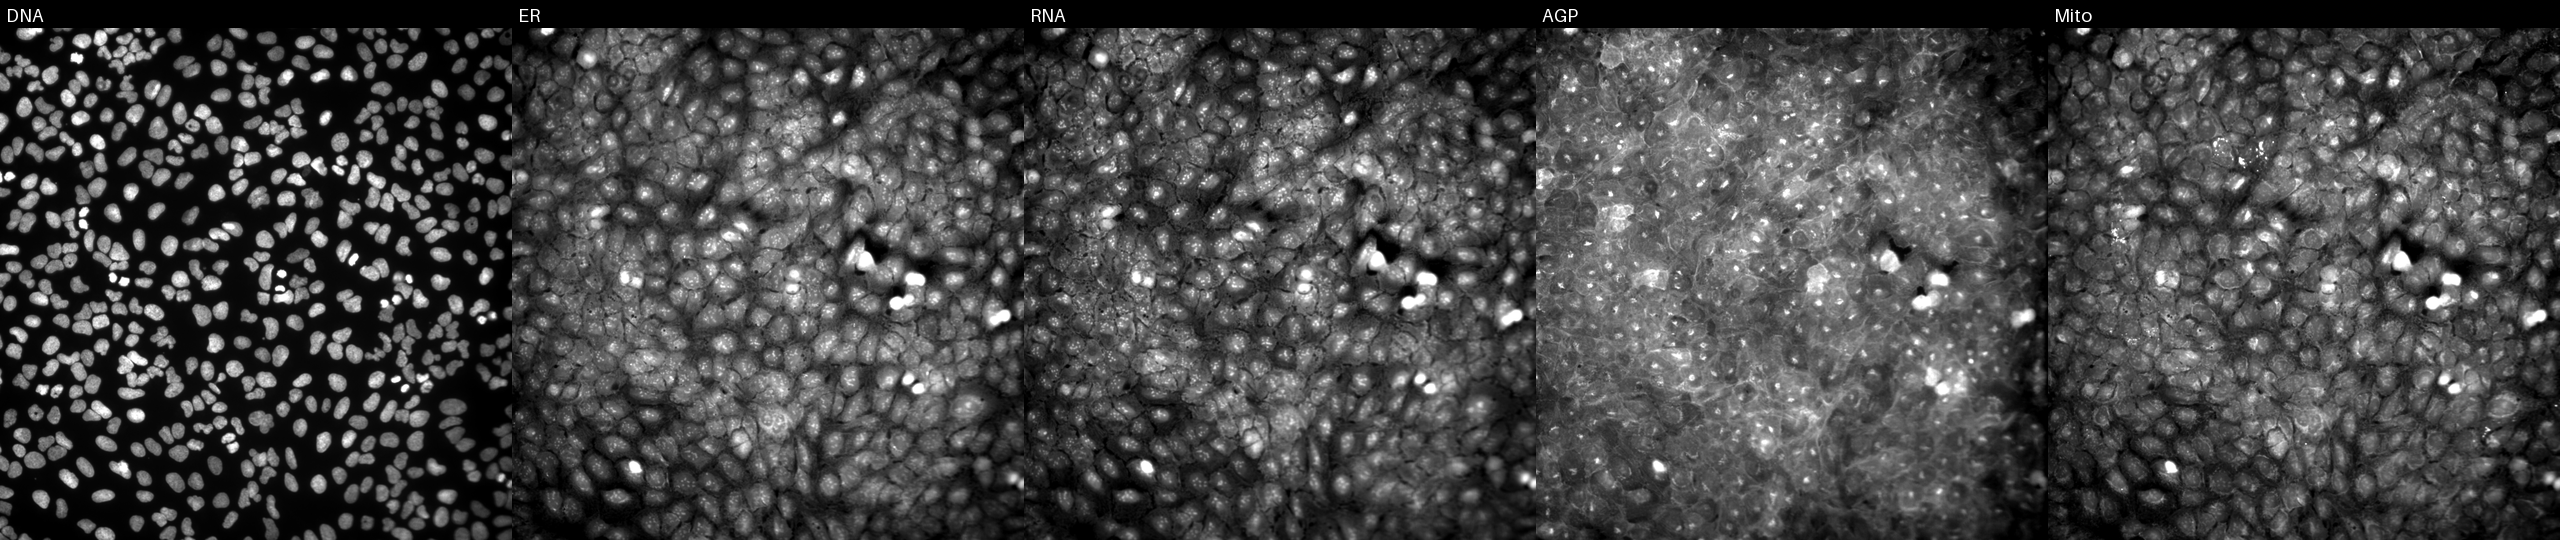
This image strip shows the five Cell Painting channels for a single field of U2OS cells exposed to a small-molecule compound (InChIKey FKJDQTBTNSTNEL-UHFFFAOYSA-N) (JUMP id JCP2022_021207). From left to right: Hoechst 33342, concanavalin A, SYTO 14, phalloidin and WGA, MitoTracker.